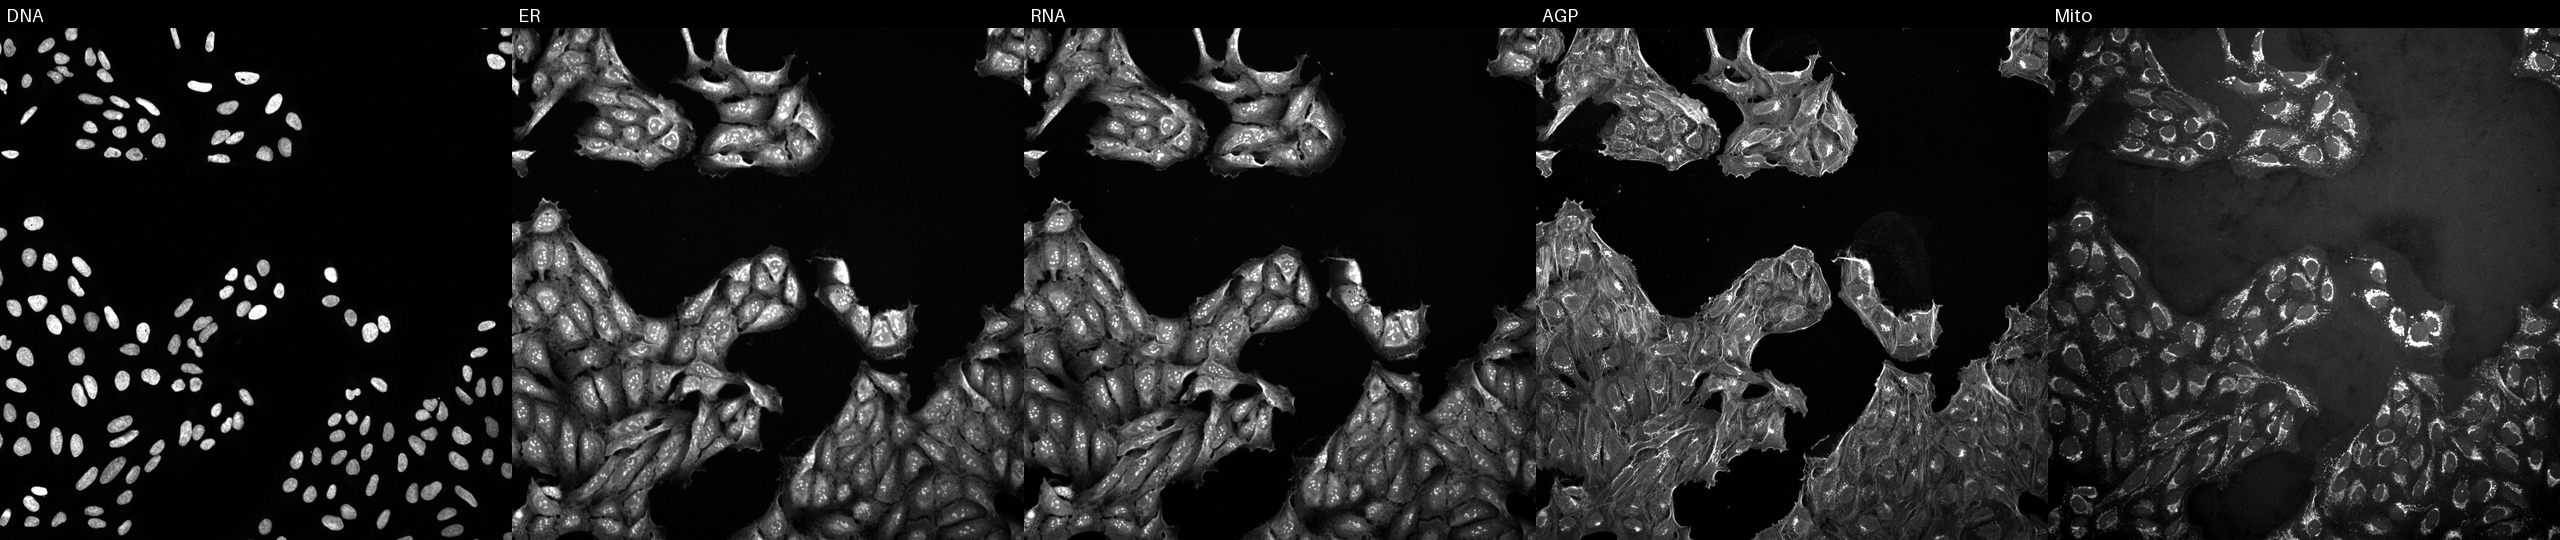
From left to right: DNA, ER, RNA, AGP, and Mito. U2OS osteosarcoma cells perturbed with a small-molecule compound (InChIKey VQZFFWCQZXZQMZ-UHFFFAOYSA-N). Cell Painting assay, JUMP-CP dataset. Source 10, plate Dest210531-152149, well A15.